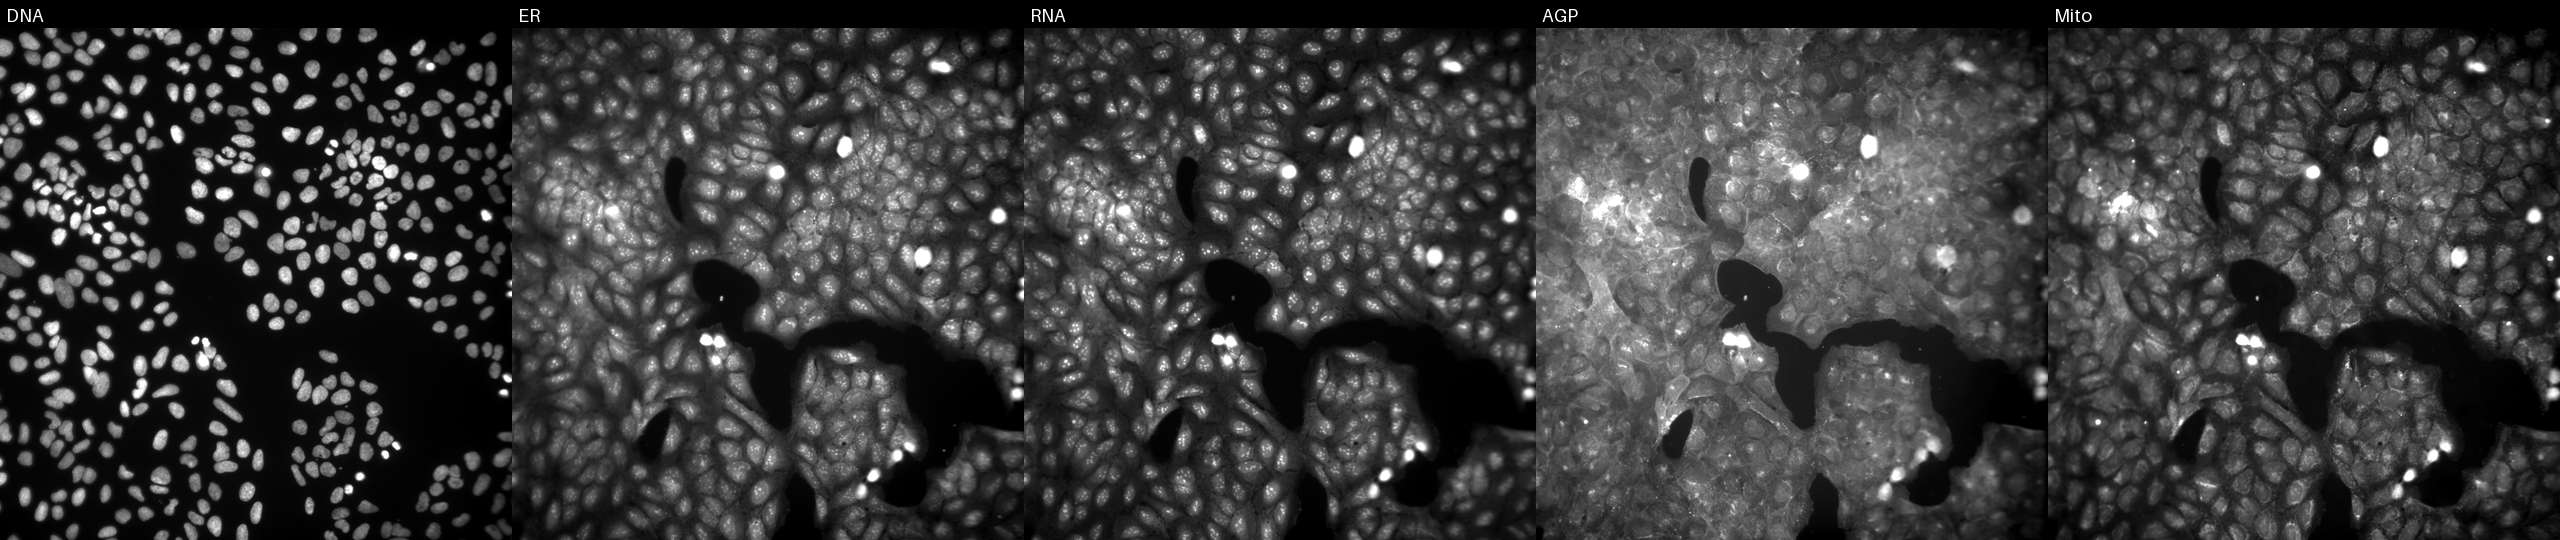
Five-channel Cell Painting image of U2OS cells perturbed with a small-molecule compound [SMILES: CC(C)(C)c1ccc(Cn2c(=N)[nH]c3ccccc32)cc1] (JUMP id JCP2022_078393). The five panels, left to right, show DNA, ER, RNA, AGP, and Mito. Source 9, plate GR00003382, well Q46.